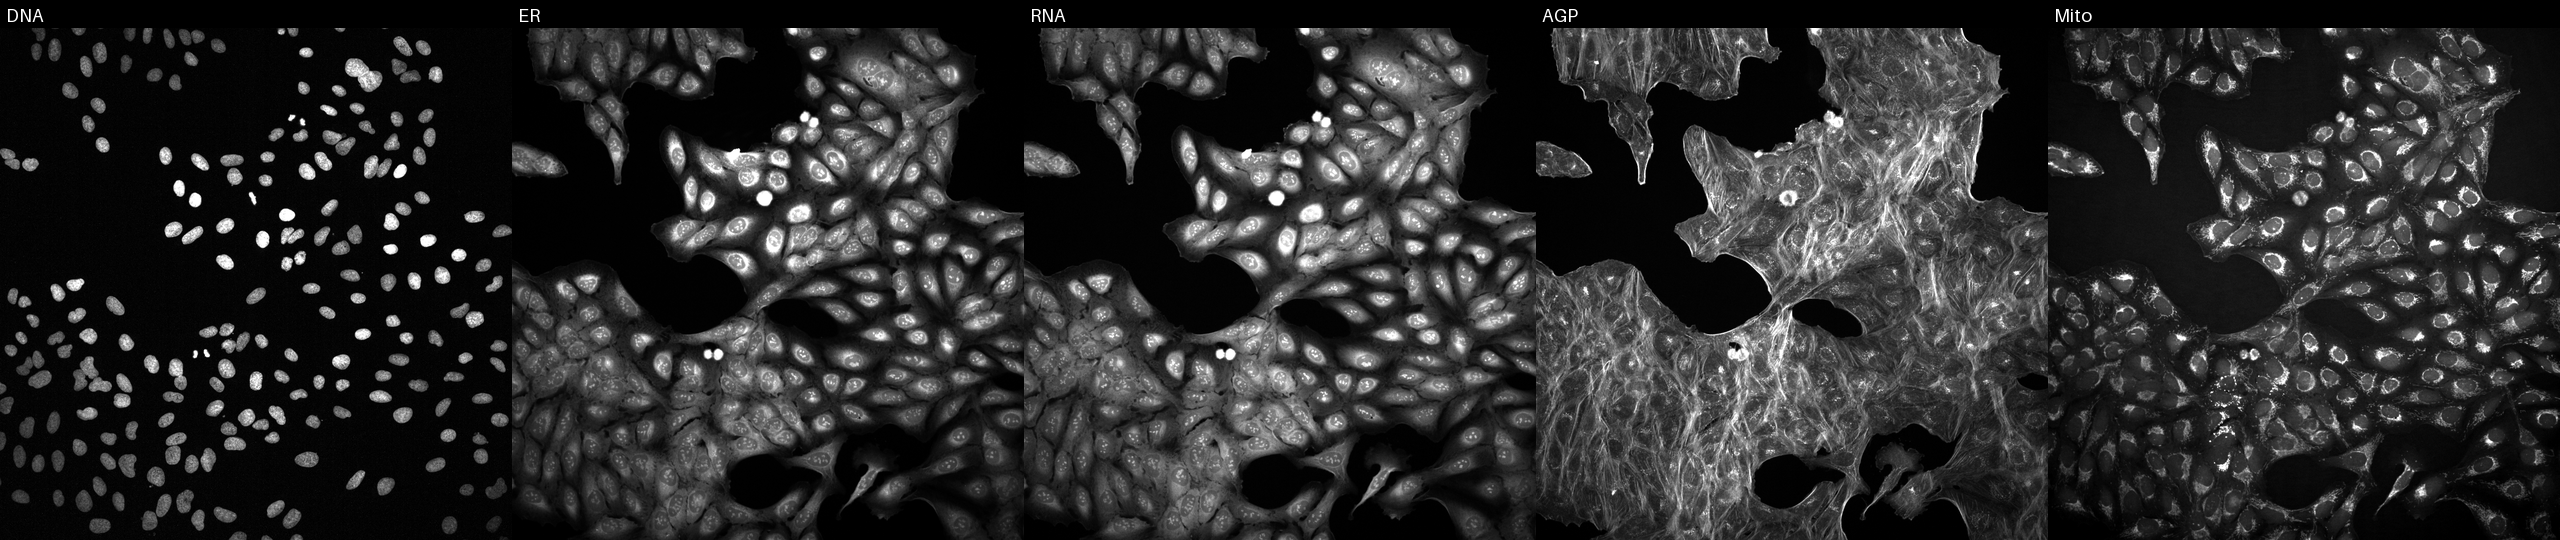
High-content fluorescence microscopy (Cell Painting). Cell line: U2OS. Perturbation: with an unidentified perturbation (not annotated in JUMP metadata). From left to right: DNA, ER, RNA, AGP, and Mito. Source 2, plate 1053601756, well H06.